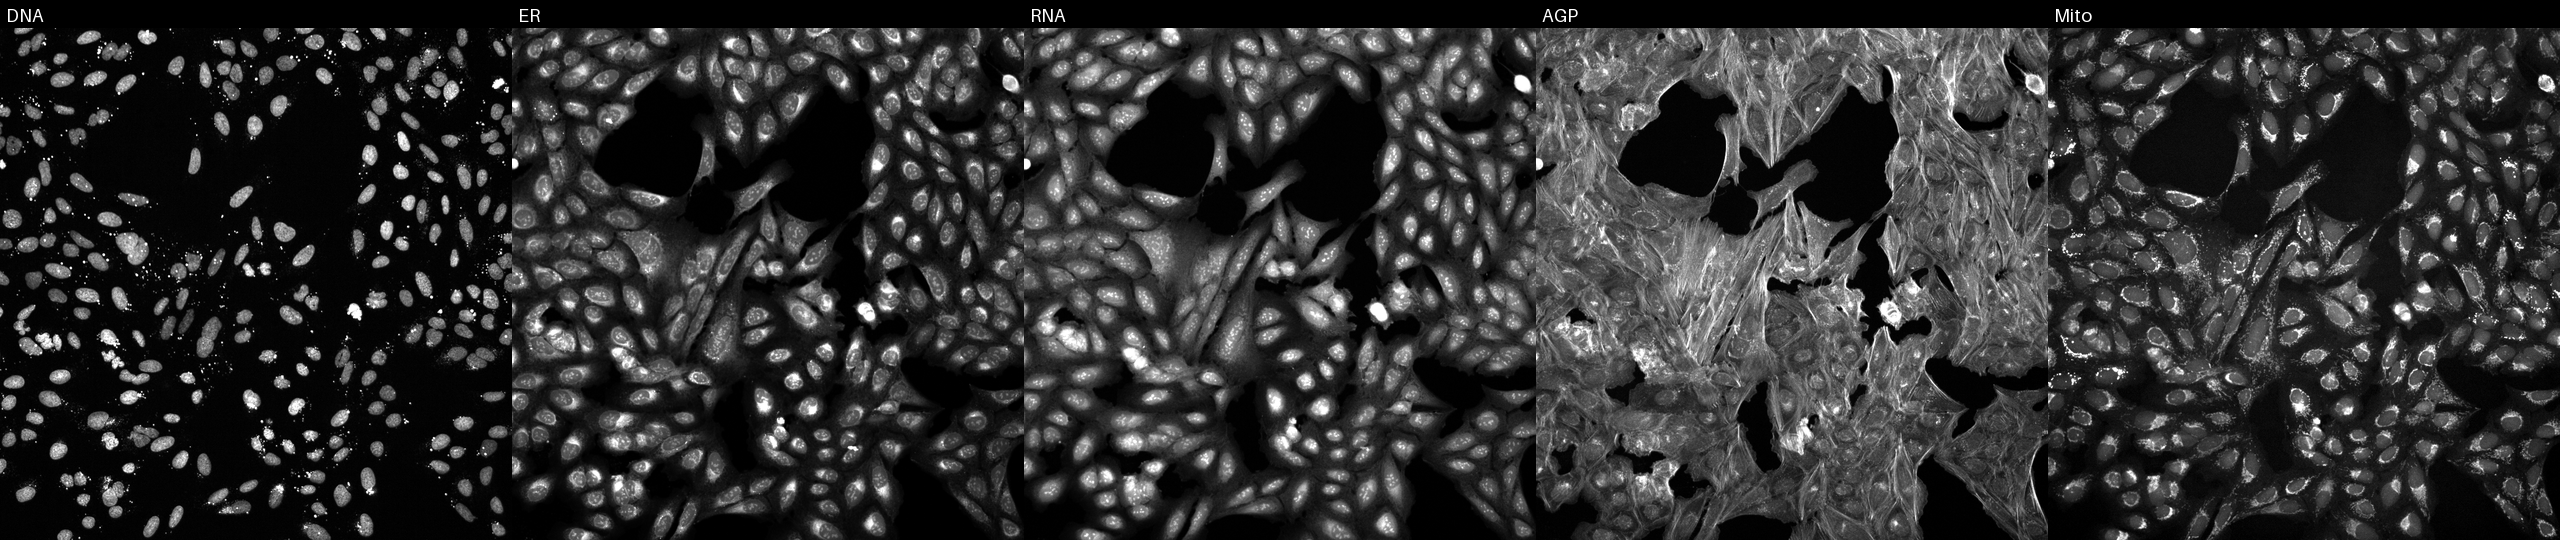
Channels (left→right): DNA (nuclei); ER (endoplasmic reticulum); RNA (nucleoli and cytoplasmic RNA); AGP (actin cytoskeleton, Golgi, and plasma membrane); Mito (mitochondria). U2OS osteosarcoma cells treated with a small-molecule compound. Cell Painting assay, JUMP-CP dataset.